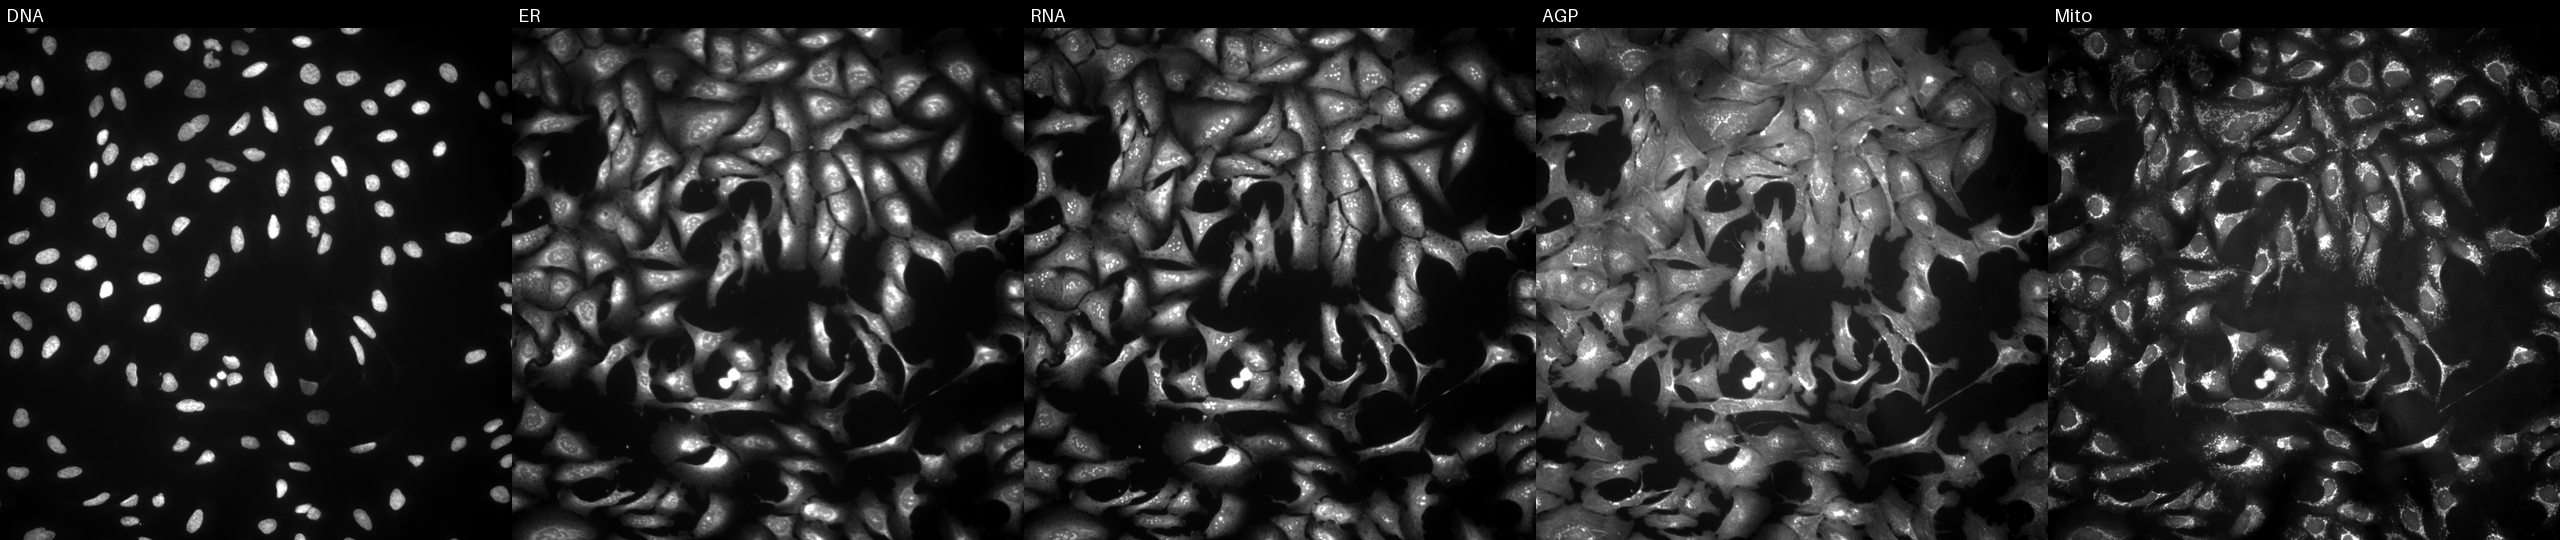
Five-channel Cell Painting image of U2OS cells overexpressing SORBS1 via ORF transduction (JUMP id JCP2022_910744). Channels (left→right): DNA, ER, RNA, AGP, and Mito.